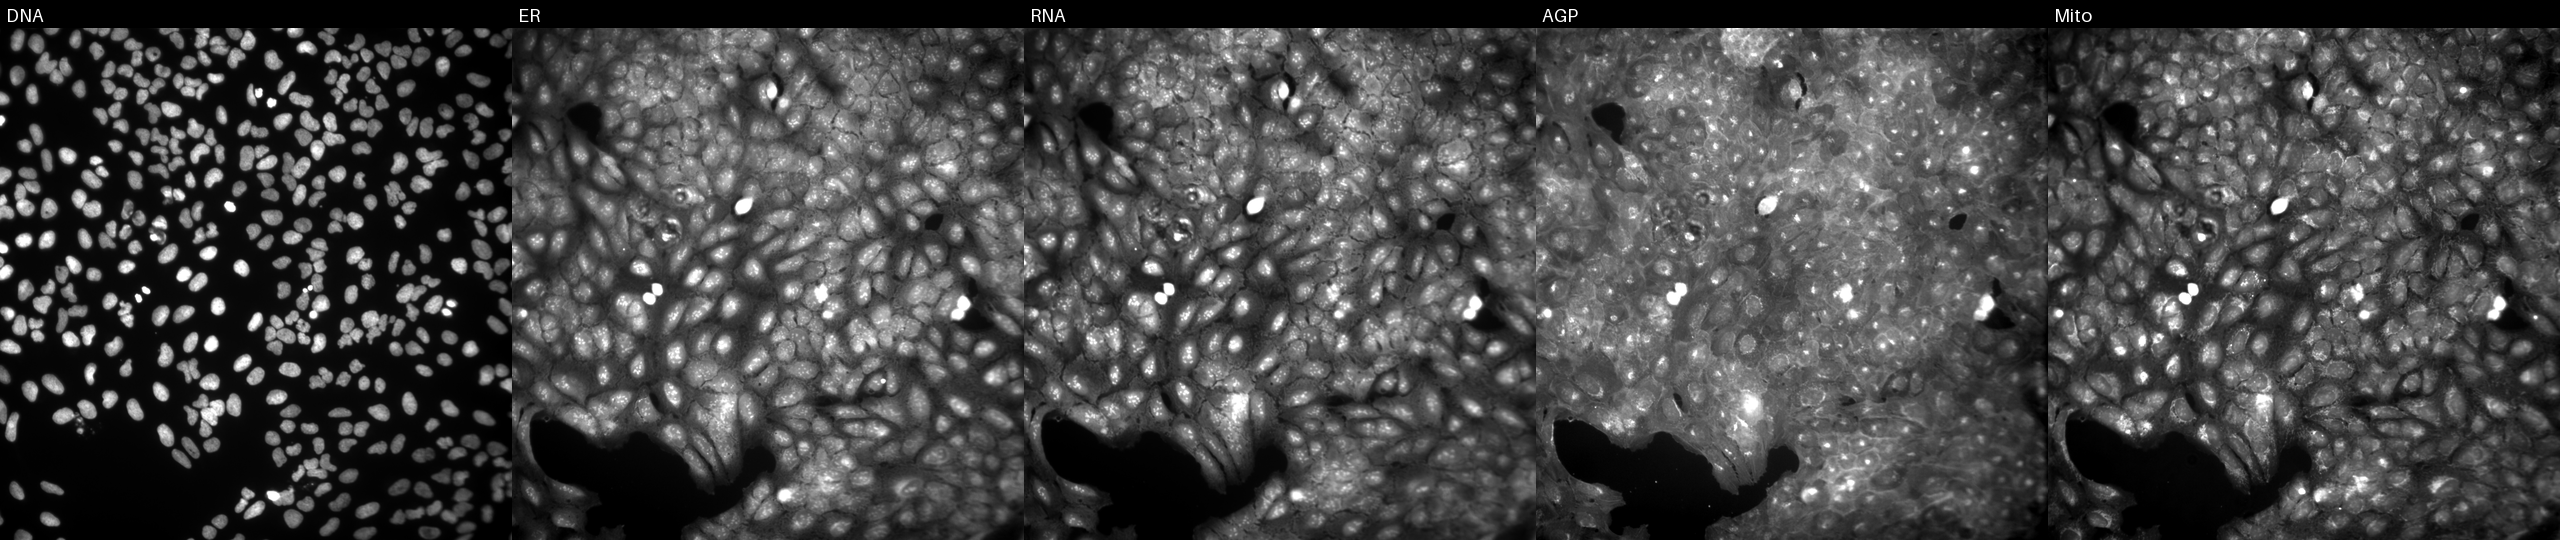
JUMP Cell Painting — COMPOUND plate. U2OS cells exposed to a small-molecule compound (JUMP id JCP2022_116198). The five panels, left to right, show Hoechst 33342, concanavalin A, SYTO 14, phalloidin and WGA, MitoTracker. Source 9, plate GR00003381, well R44.